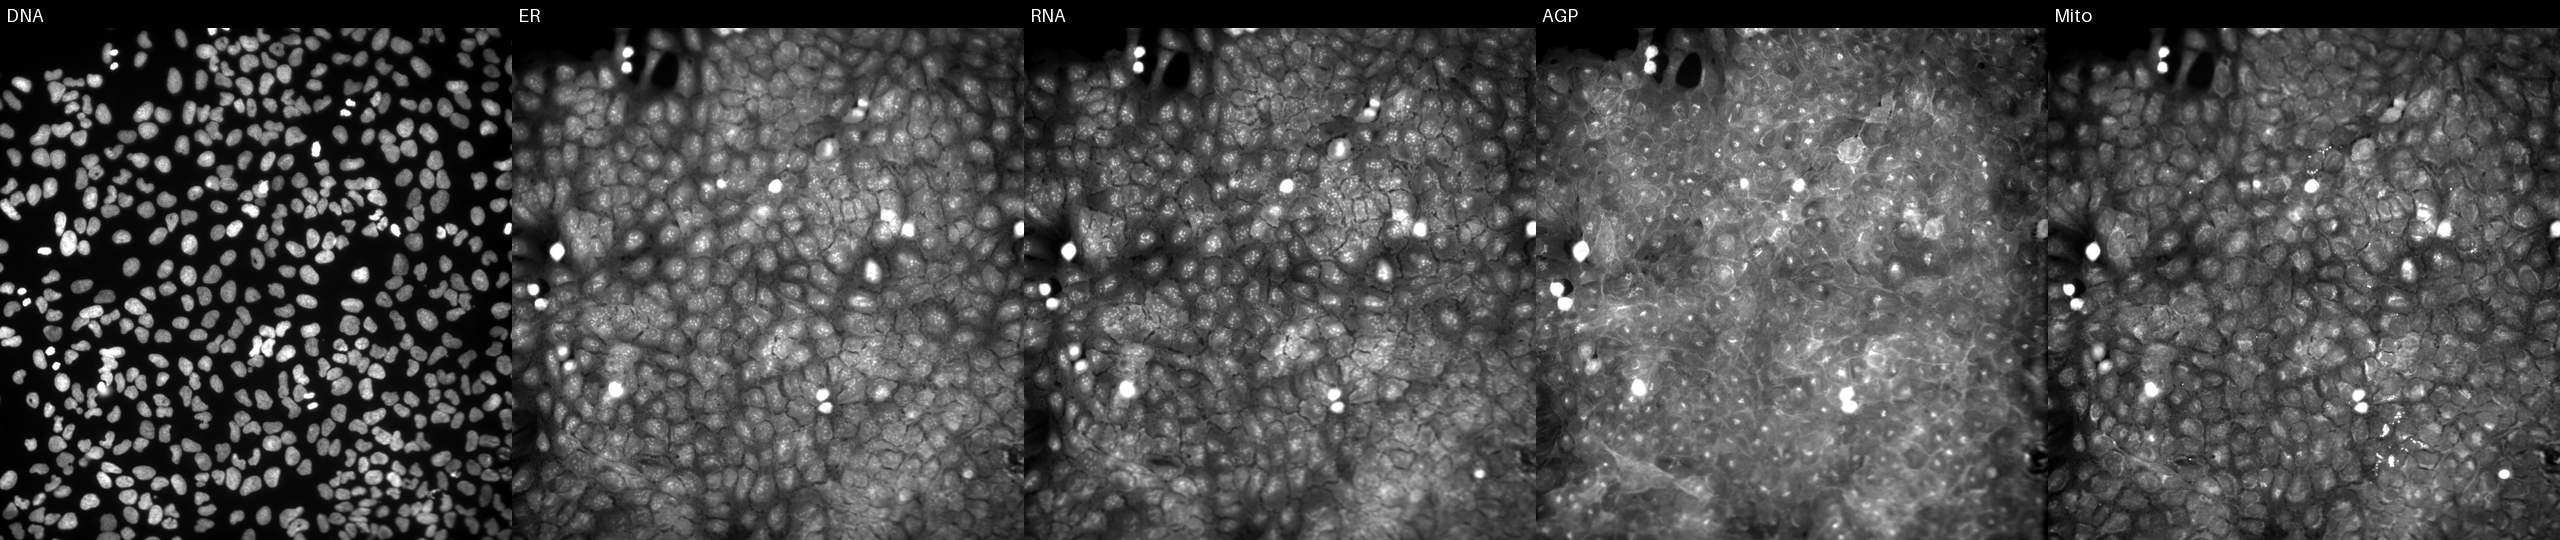
From left to right: DNA (nuclei); ER (endoplasmic reticulum); RNA (nucleoli and cytoplasmic RNA); AGP (actin cytoskeleton, Golgi, and plasma membrane); Mito (mitochondria). U2OS osteosarcoma cells perturbed with a small-molecule compound [SMILES: CCc1cccc(C)c1NC(=O)CSc1n[nH]c(=N)s1]. Cell Painting assay, JUMP-CP dataset.